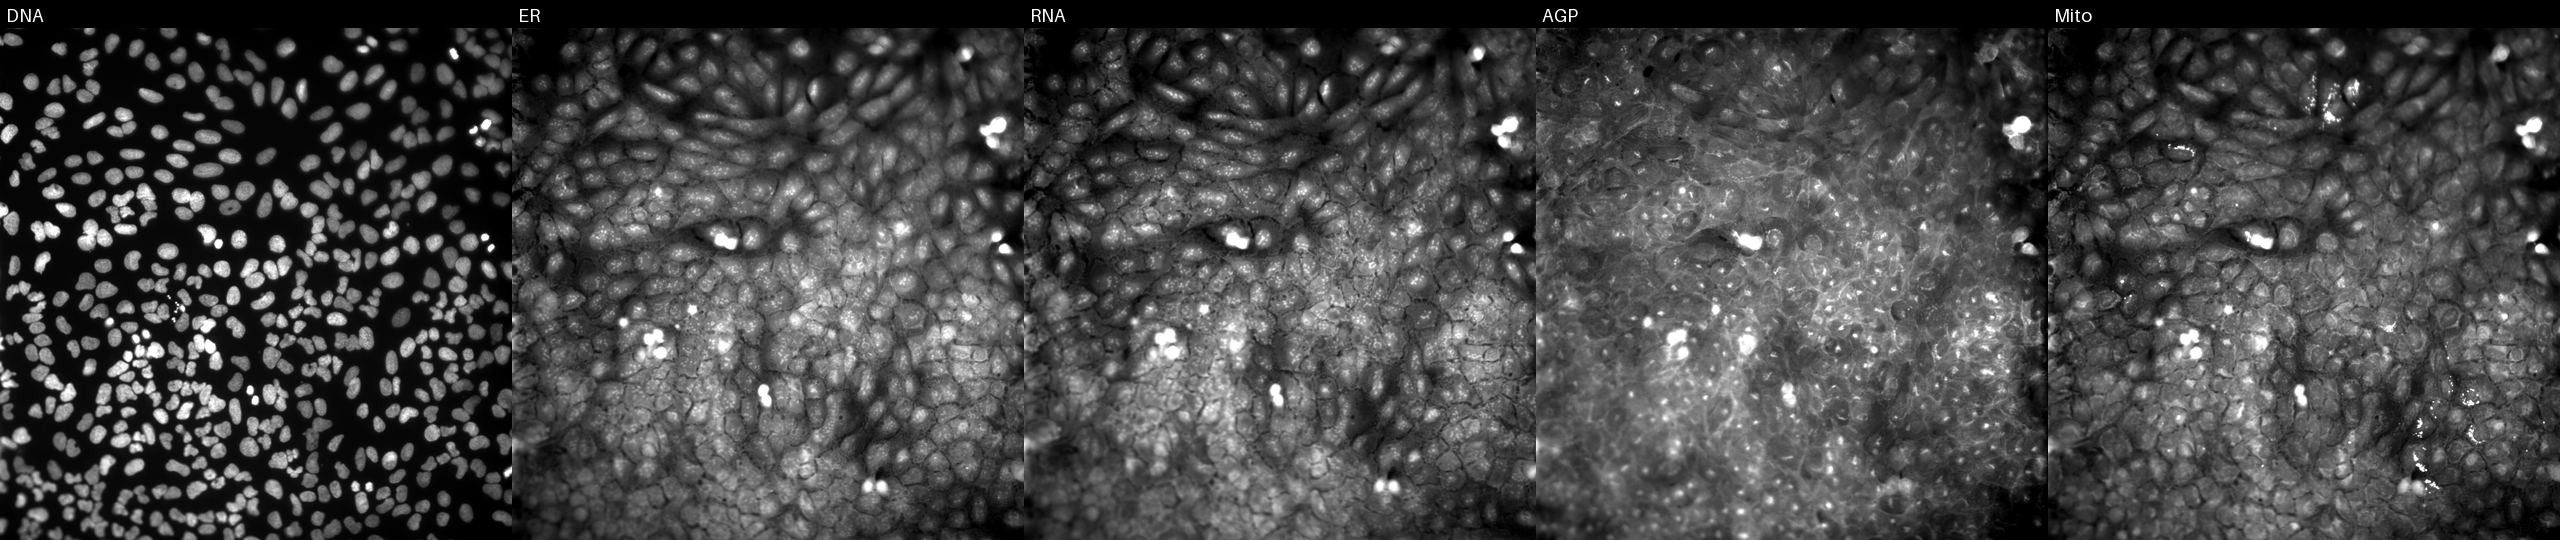
The five panels, left to right, show Hoechst 33342, concanavalin A, SYTO 14, phalloidin and WGA, MitoTracker. U2OS osteosarcoma cells treated with a small-molecule compound (InChIKey HJYOPPDMSXUXHM-UHFFFAOYSA-N) [SMILES: C(=Cc1ccccc1)CSc1nnc(-c2cccnc2)o1] (JUMP id JCP2022_030712). Cell Painting assay, JUMP-CP dataset.